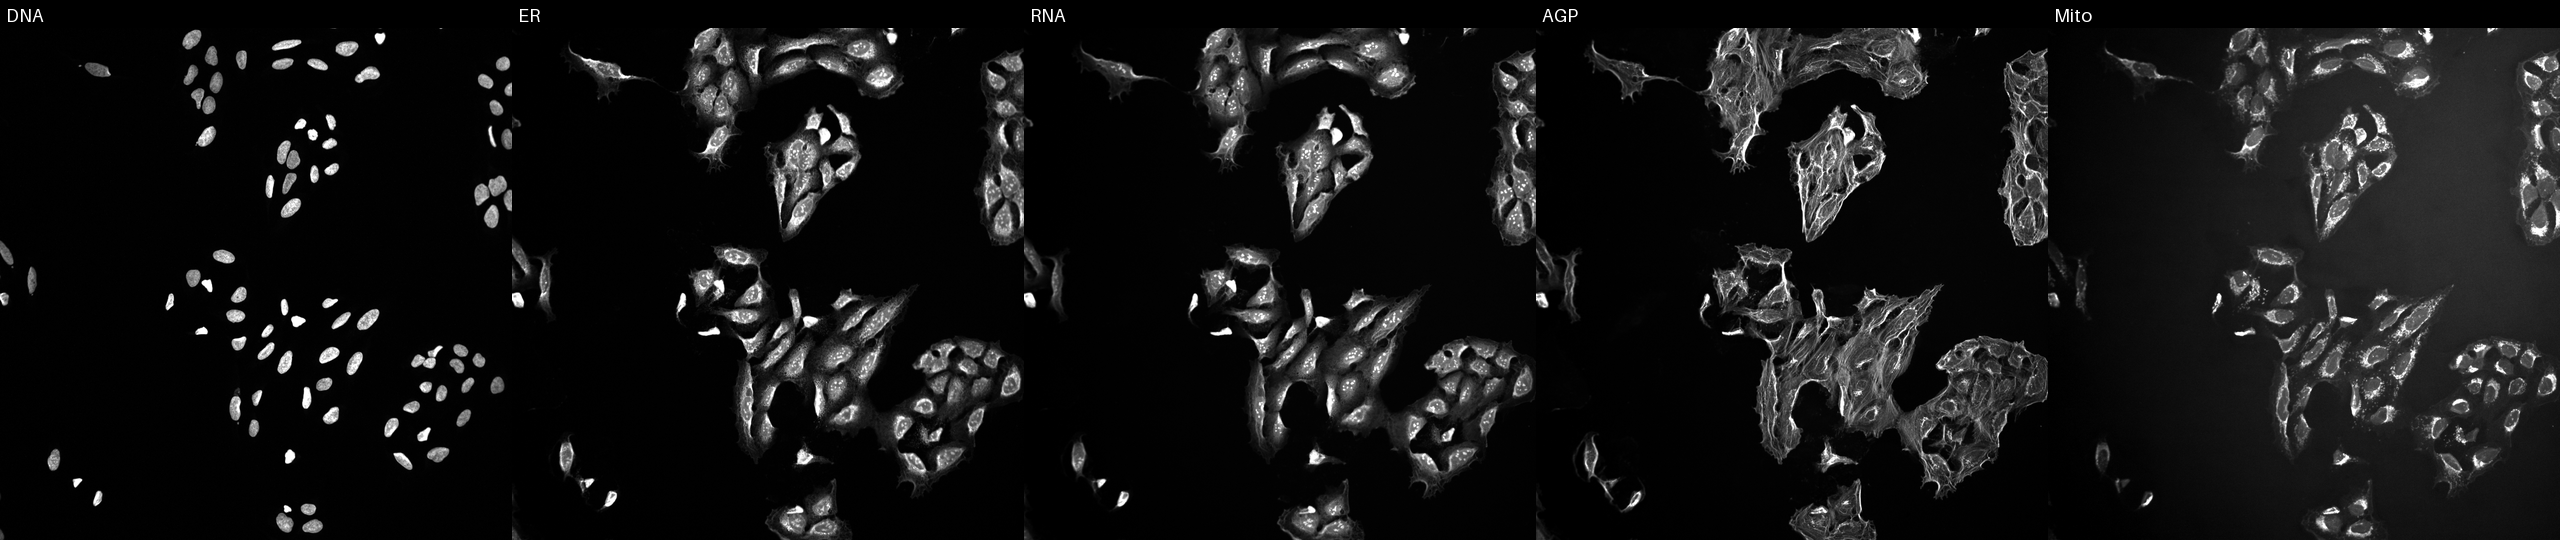
Channels (left→right): Hoechst 33342, concanavalin A, SYTO 14, phalloidin and WGA, MitoTracker. U2OS osteosarcoma cells treated with a small-molecule compound (InChIKey KAQKFAOMNZTLHT-UHFFFAOYSA-N) [SMILES: CCCCCC(O)C=CC1C(O)CC2OC(=CCCCC(=O)O)CC21]. Cell Painting assay, JUMP-CP dataset.